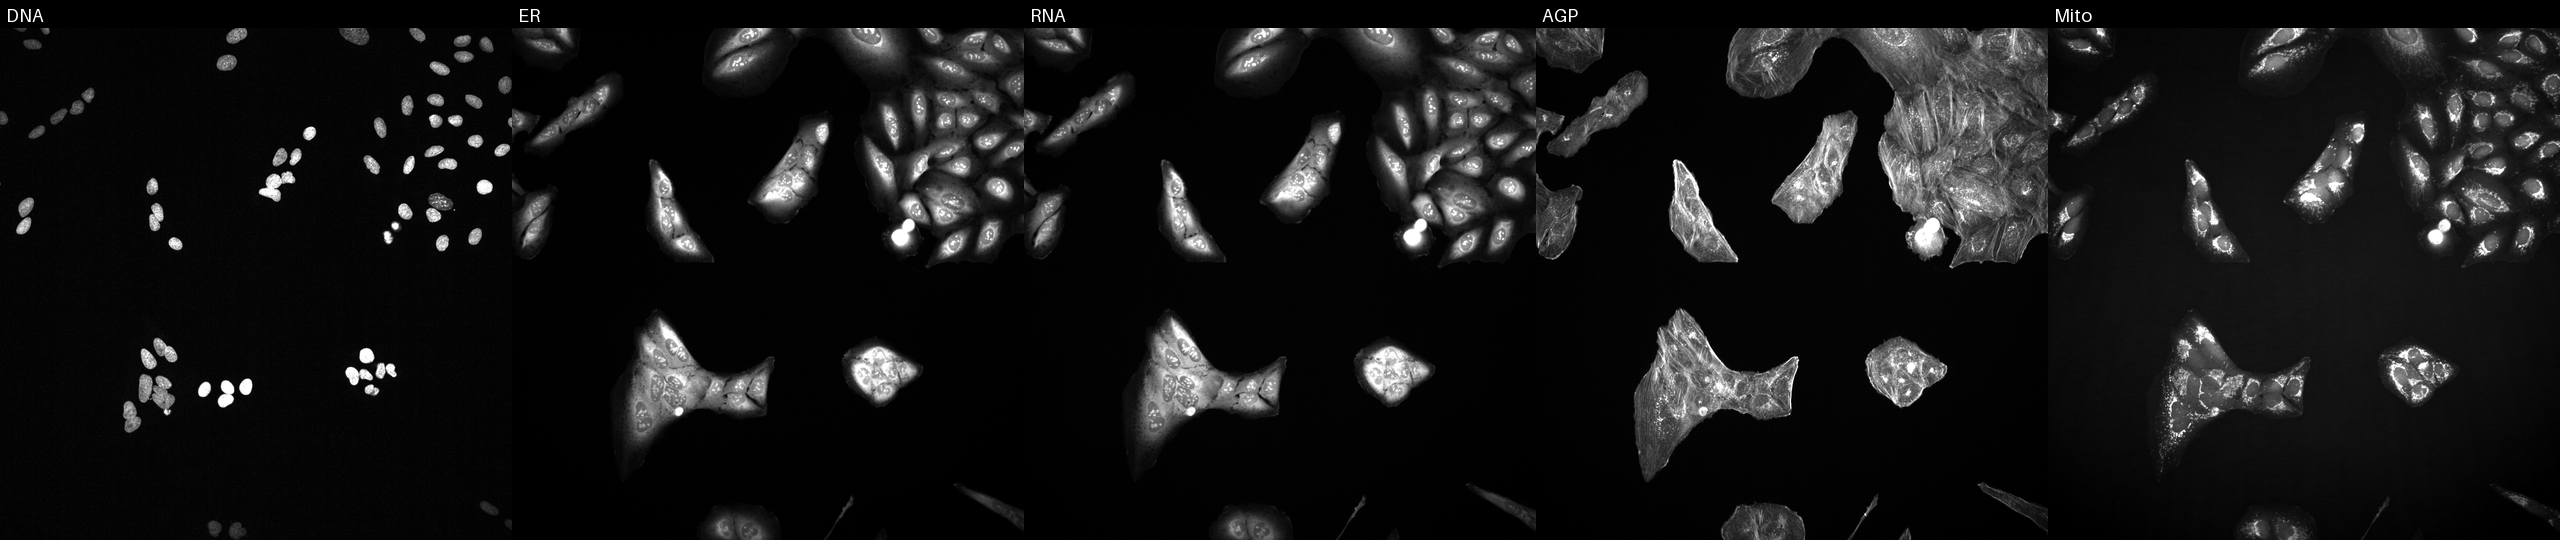
Five-channel Cell Painting image of U2OS cells treated with a small-molecule compound (InChIKey LPYXWGMUVRGUOY-UHFFFAOYSA-N) (JUMP id JCP2022_050997). Panels show, left to right, Hoechst 33342, concanavalin A, SYTO 14, phalloidin and WGA, MitoTracker. Source 2, plate 1053597936, well A03.